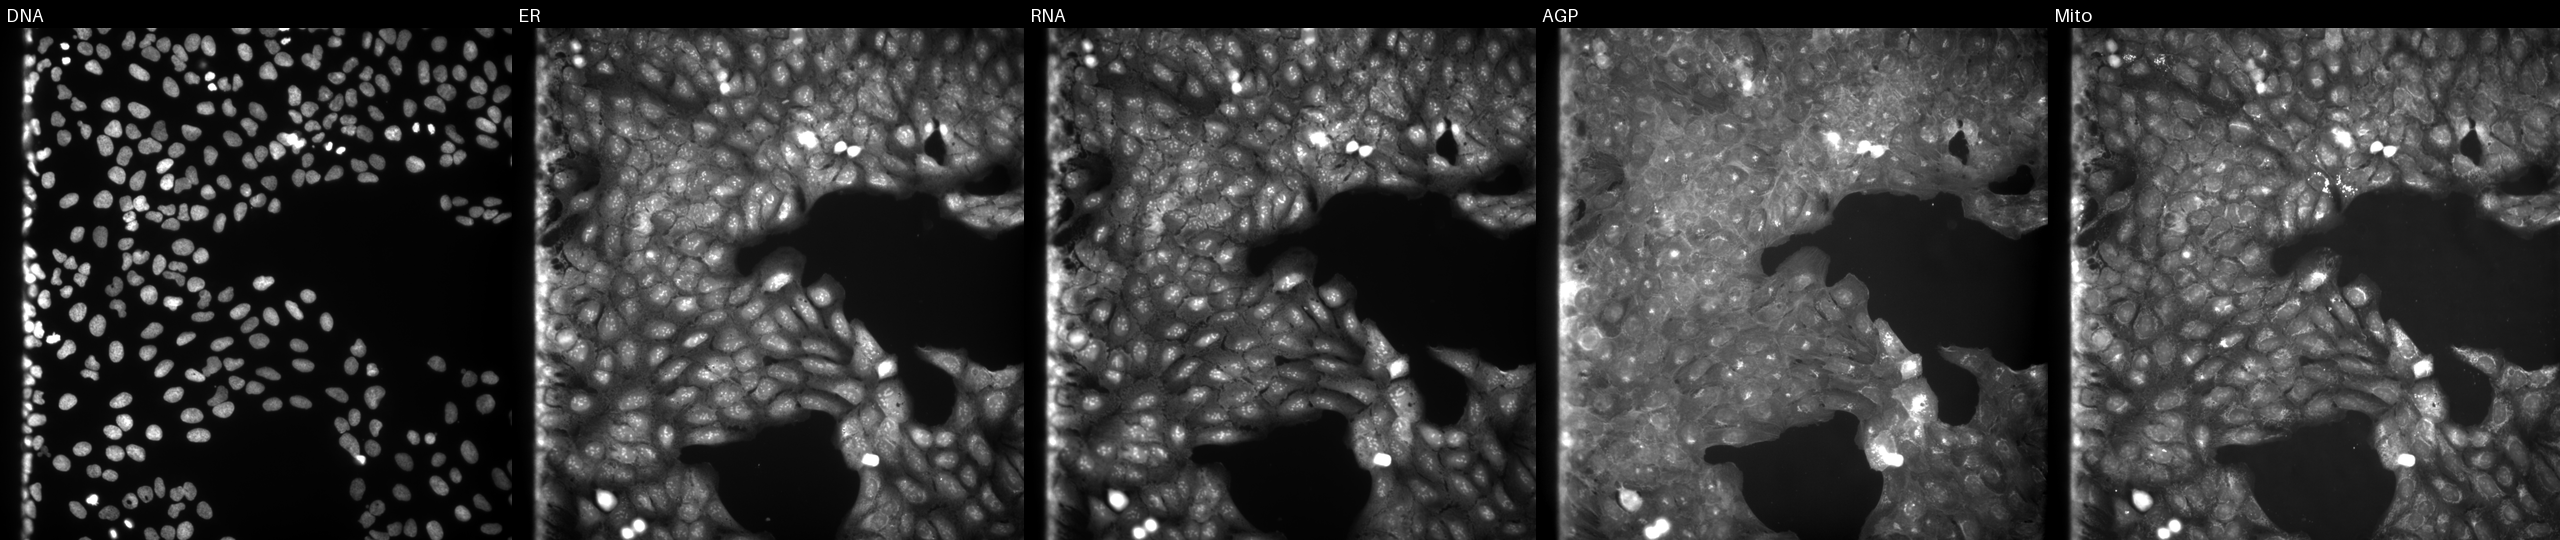
JUMP Cell Painting — COMPOUND plate. U2OS cells exposed to a small-molecule compound (InChIKey IZGOPRAATZNWCX-UHFFFAOYSA-N) [SMILES: CC1=CC(C)(C)N(C(=O)CSc2nccn2C)c2cc(C)ccc21] (JUMP id JCP2022_038279). From left to right: Hoechst 33342, concanavalin A, SYTO 14, phalloidin and WGA, MitoTracker.